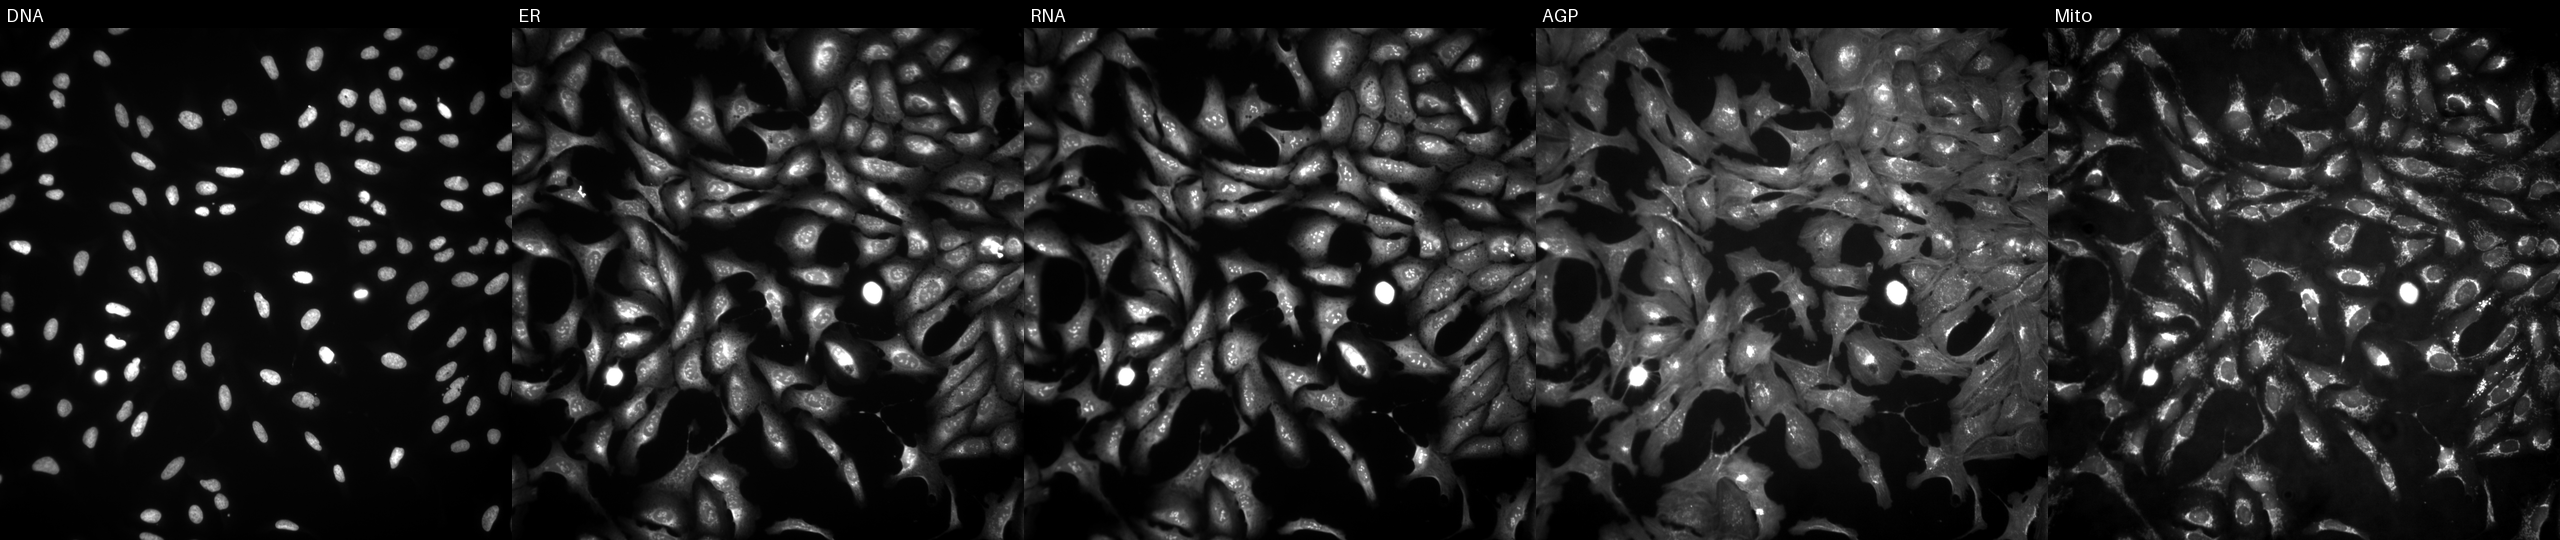
High-content fluorescence microscopy (Cell Painting). Cell line: U2OS. Perturbation: overexpressing MID1IP1 via ORF transduction. From left to right: Hoechst 33342, concanavalin A, SYTO 14, phalloidin and WGA, MitoTracker.